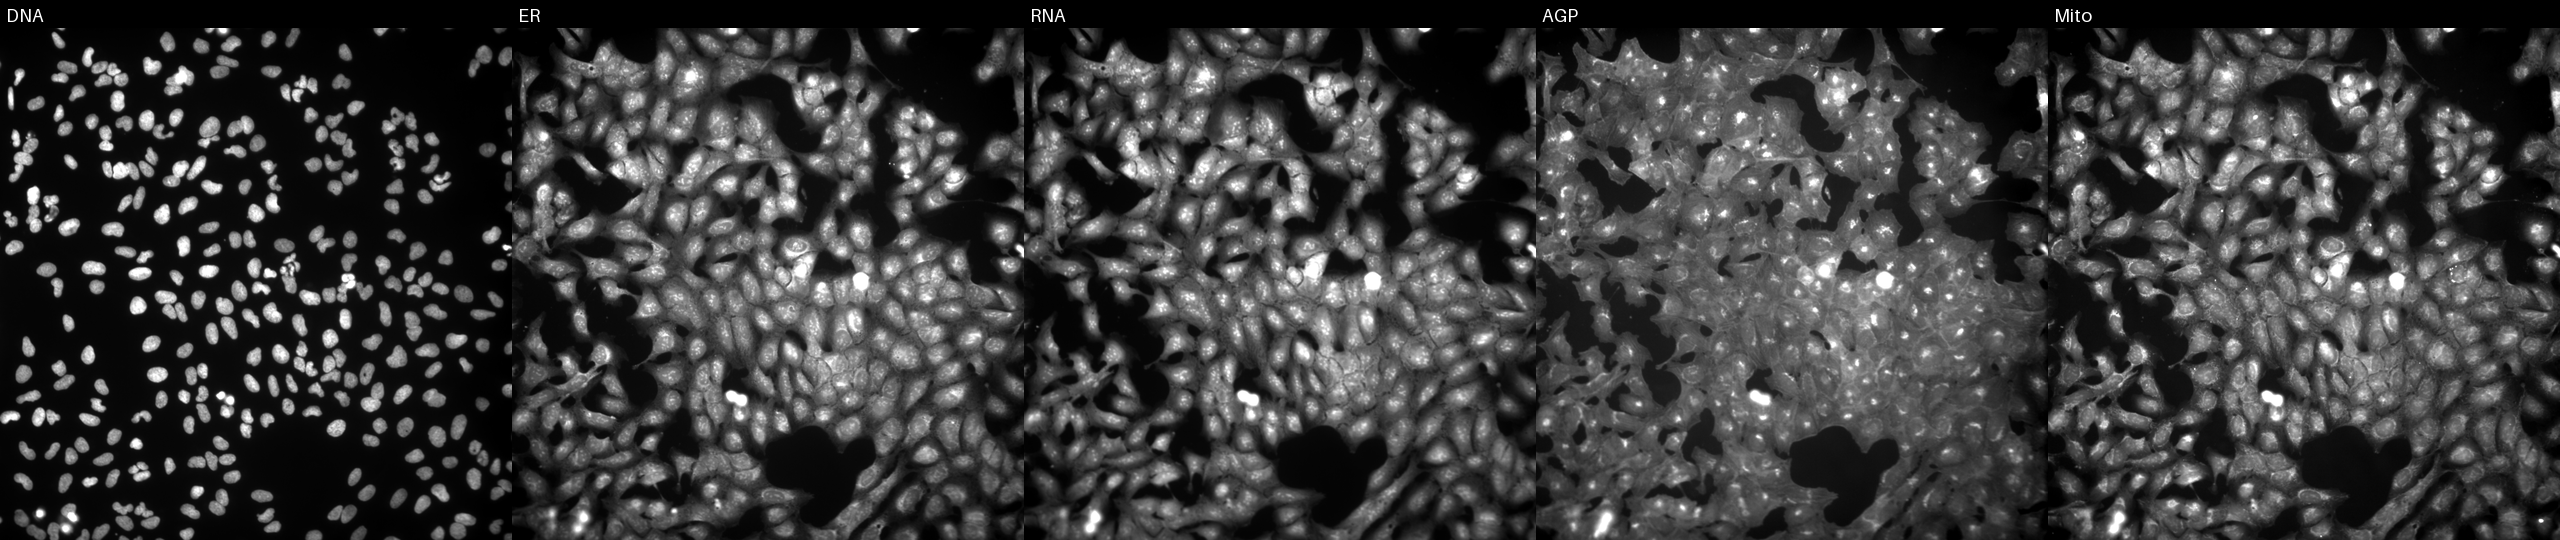
This image strip shows the five Cell Painting channels for a single field of U2OS cells exposed to the positive-control compound NVS-PAK1-1. Channels (left→right): Hoechst 33342, concanavalin A, SYTO 14, phalloidin and WGA, MitoTracker.